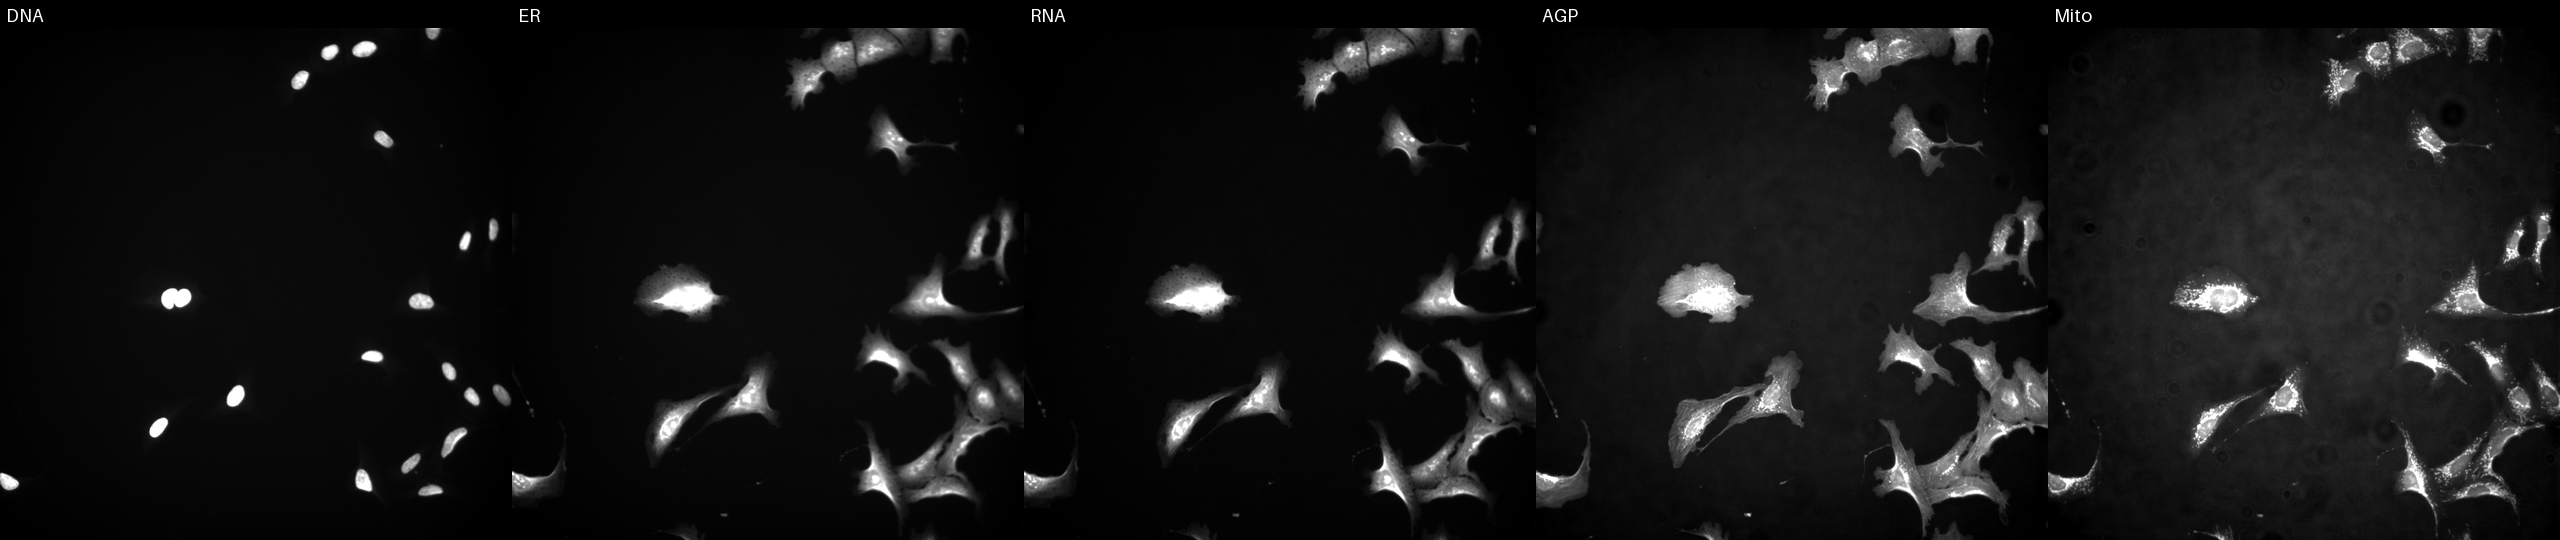
Panels show, left to right, Hoechst 33342, concanavalin A, SYTO 14, phalloidin and WGA, MitoTracker. U2OS osteosarcoma cells overexpressing E2F6 via ORF transduction. Cell Painting assay, JUMP-CP dataset.